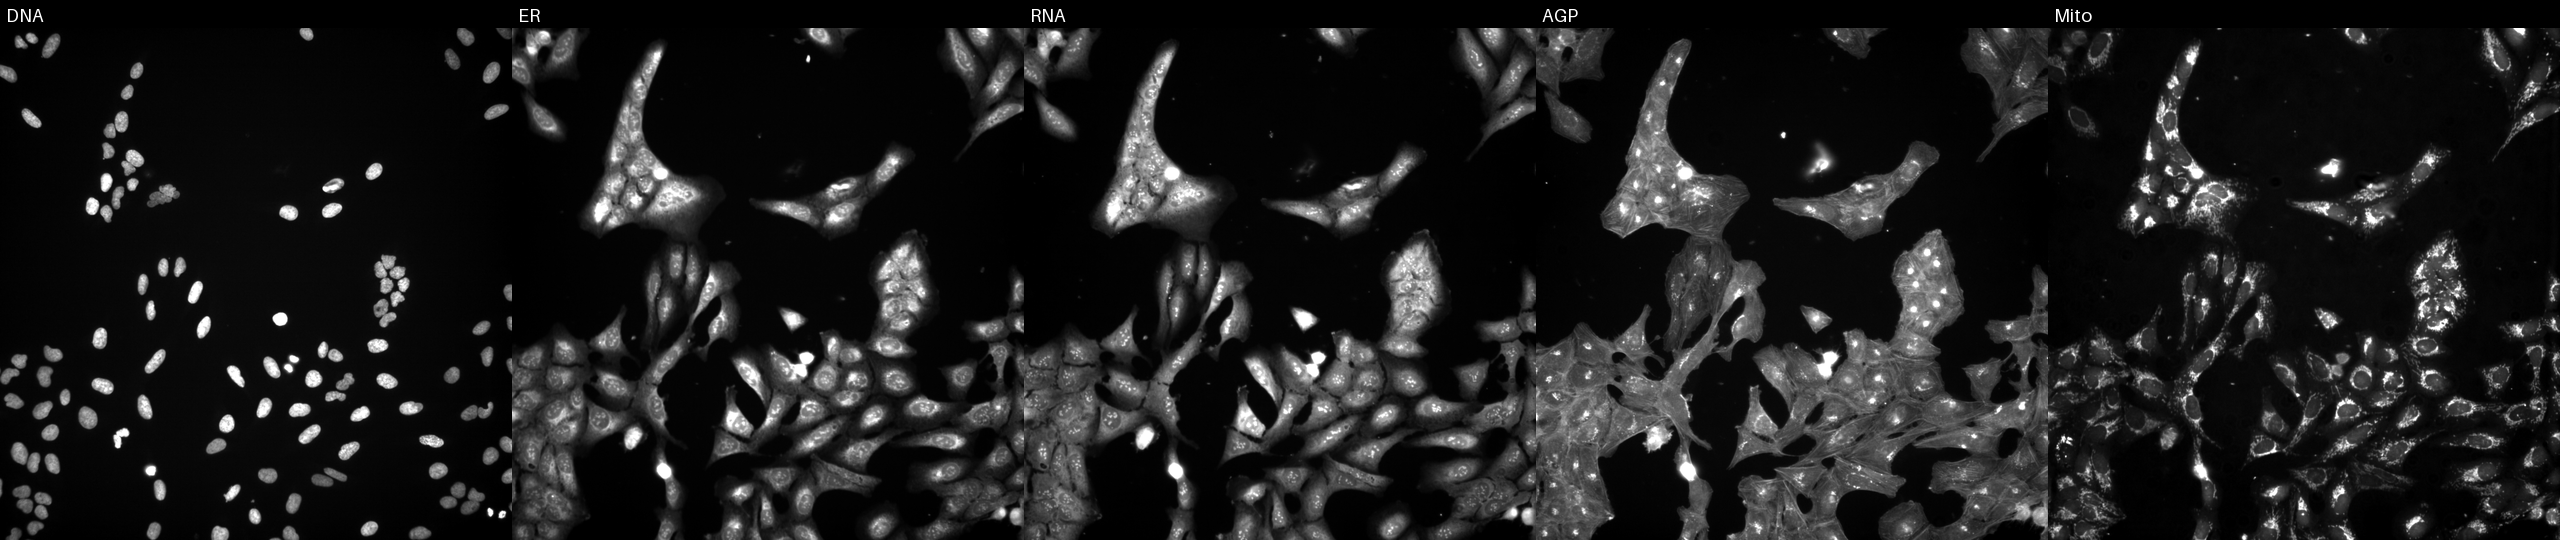
High-content fluorescence microscopy (Cell Painting). Cell line: U2OS. Perturbation: treated with DMSO vehicle only (negative control) (JUMP id JCP2022_033924). The five panels, left to right, show DNA, ER, RNA, AGP, and Mito.